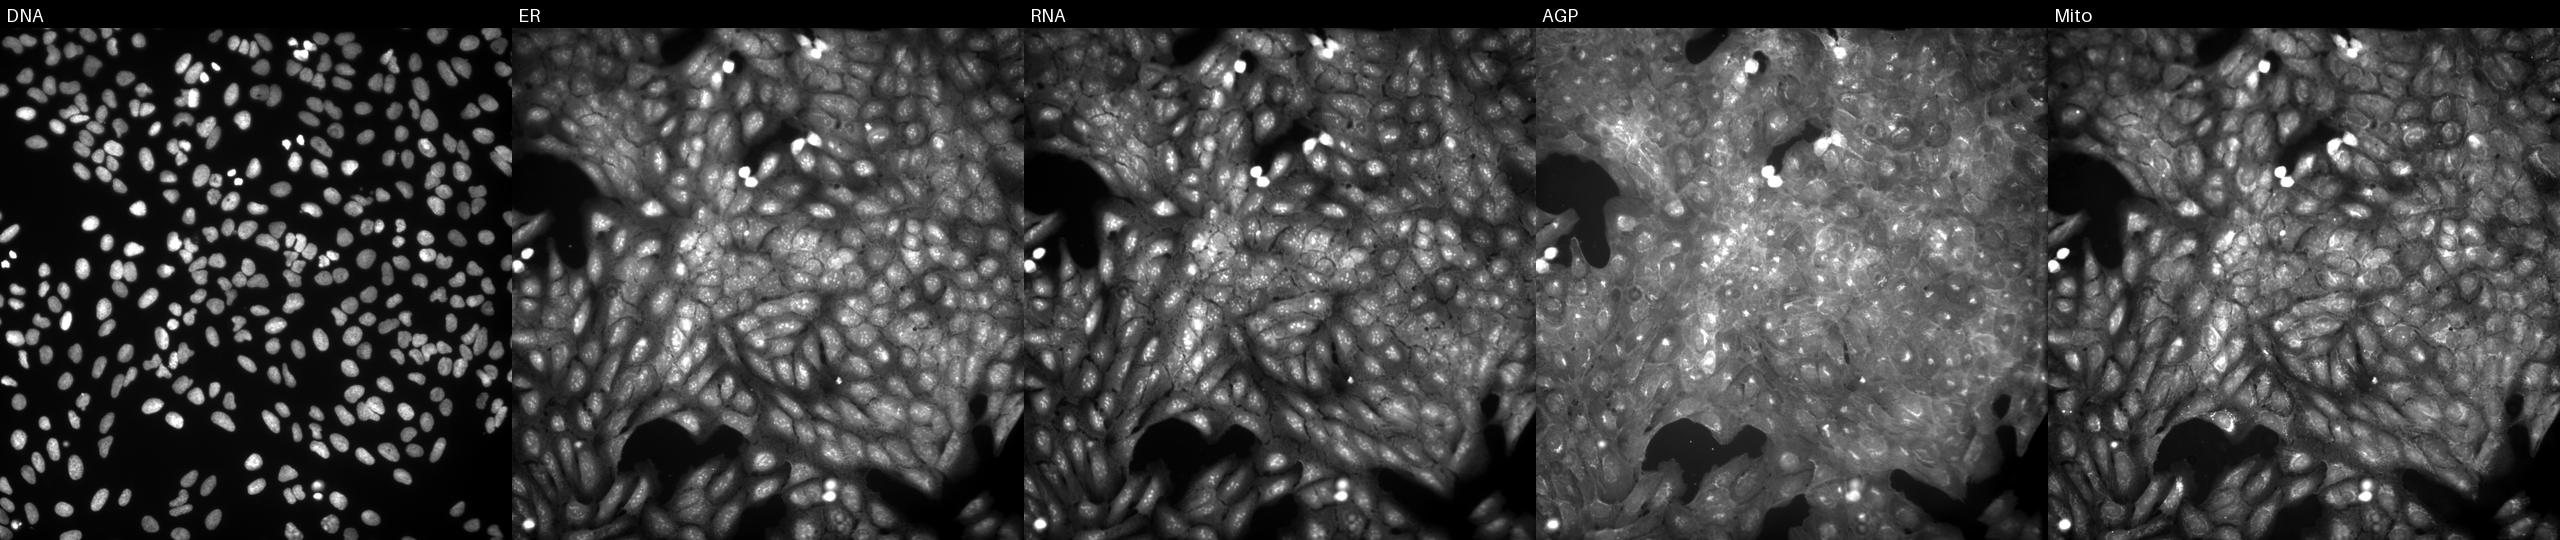
This image strip shows the five Cell Painting channels for a single field of U2OS cells perturbed with a small-molecule compound (InChIKey GEQSCUMNVJZVCN-UHFFFAOYSA-N) (JUMP id JCP2022_024979). From left to right: DNA, ER, RNA, AGP, and Mito.